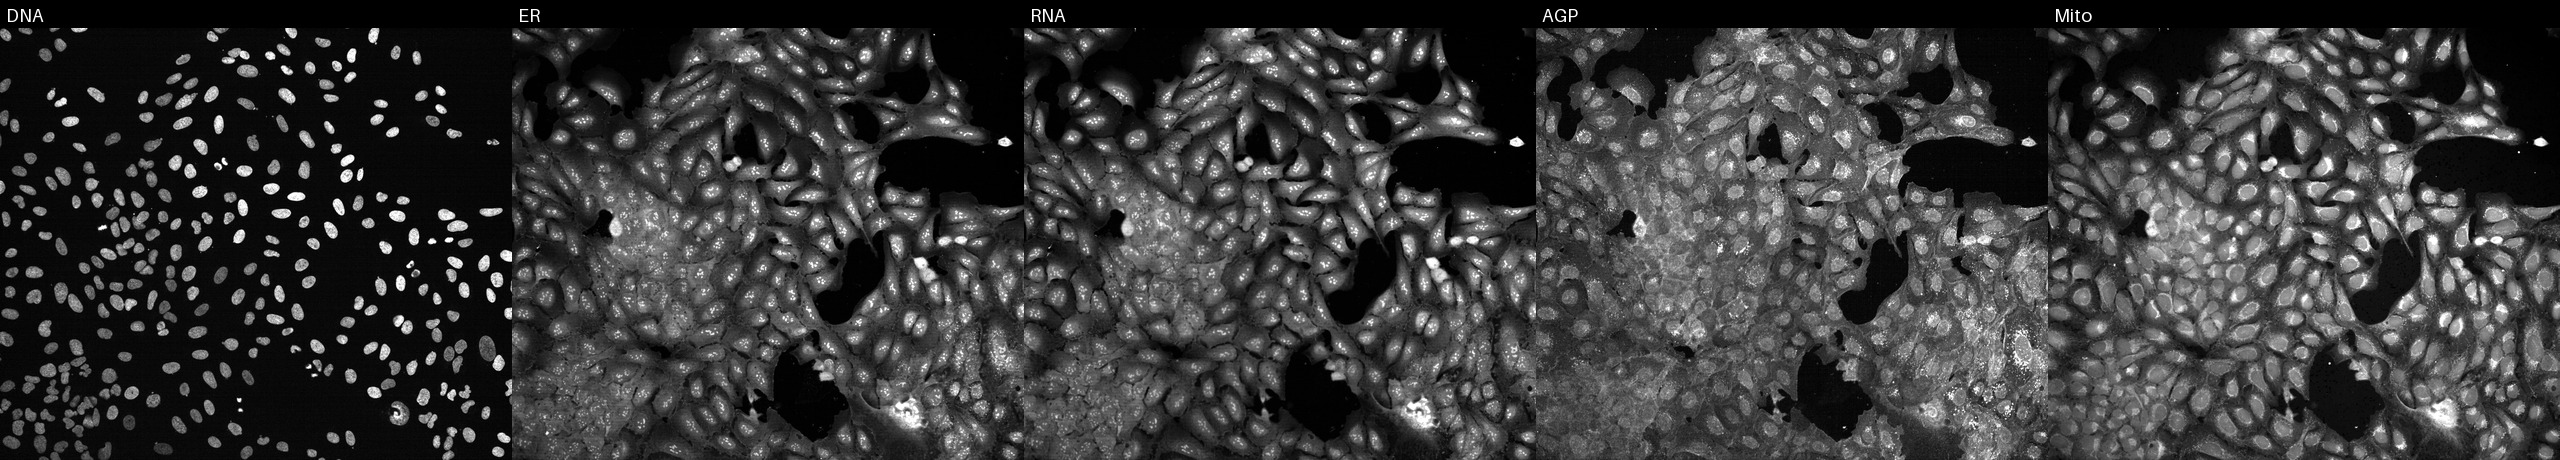
Panels show, left to right, DNA (nuclei); ER (endoplasmic reticulum); RNA (nucleoli and cytoplasmic RNA); AGP (actin cytoskeleton, Golgi, and plasma membrane); Mito (mitochondria). U2OS osteosarcoma cells following CRISPR knockout of ISG20L2. Cell Painting assay, JUMP-CP dataset.